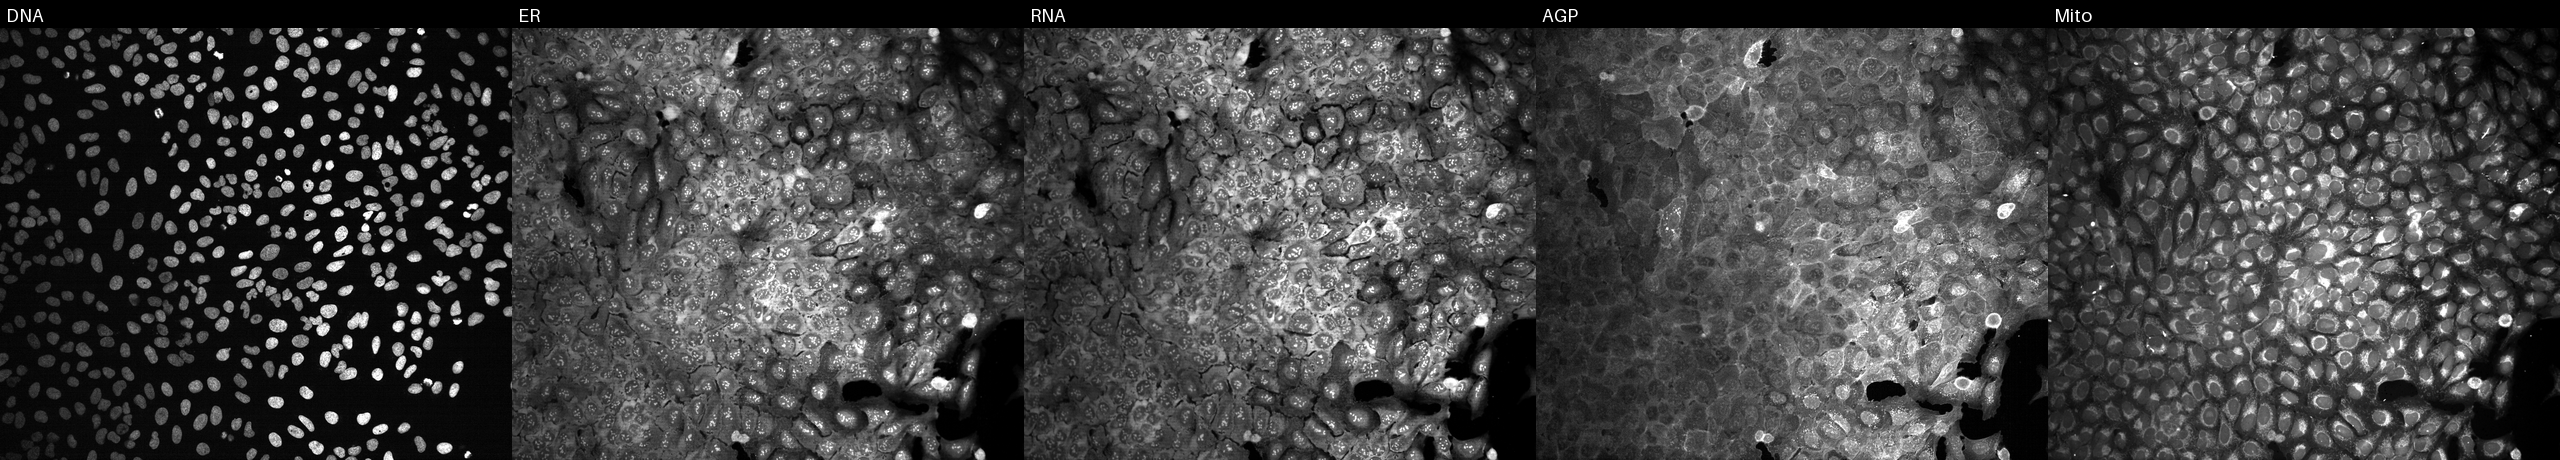
JUMP Cell Painting — CRISPR plate. U2OS cells with ARHGEF7 knocked out by CRISPR (JUMP id JCP2022_800573). The five panels, left to right, show DNA, ER, RNA, AGP, and Mito. Source 13, plate CP-CC9-R5-01, well A03.